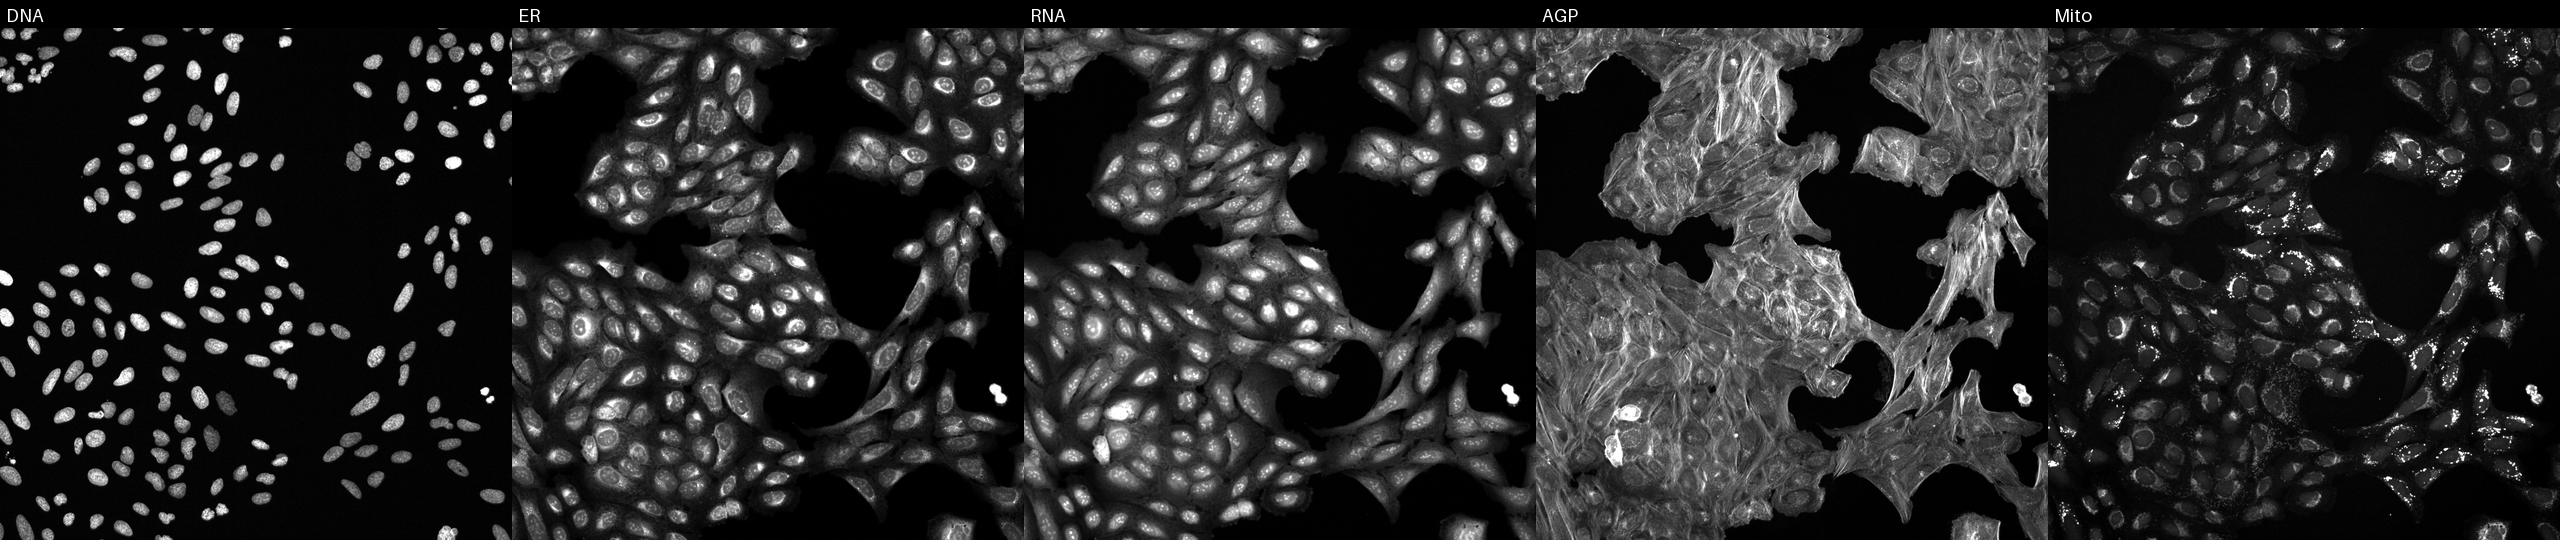
U2OS cells, Cell Painting assay, treated with a small-molecule compound (InChIKey LPEPZBJOKDYZAD-UHFFFAOYSA-N) (JUMP id JCP2022_050861). The five panels, left to right, show DNA, ER, RNA, AGP, and Mito. Each panel is percentile-stretched 16-bit fluorescence.